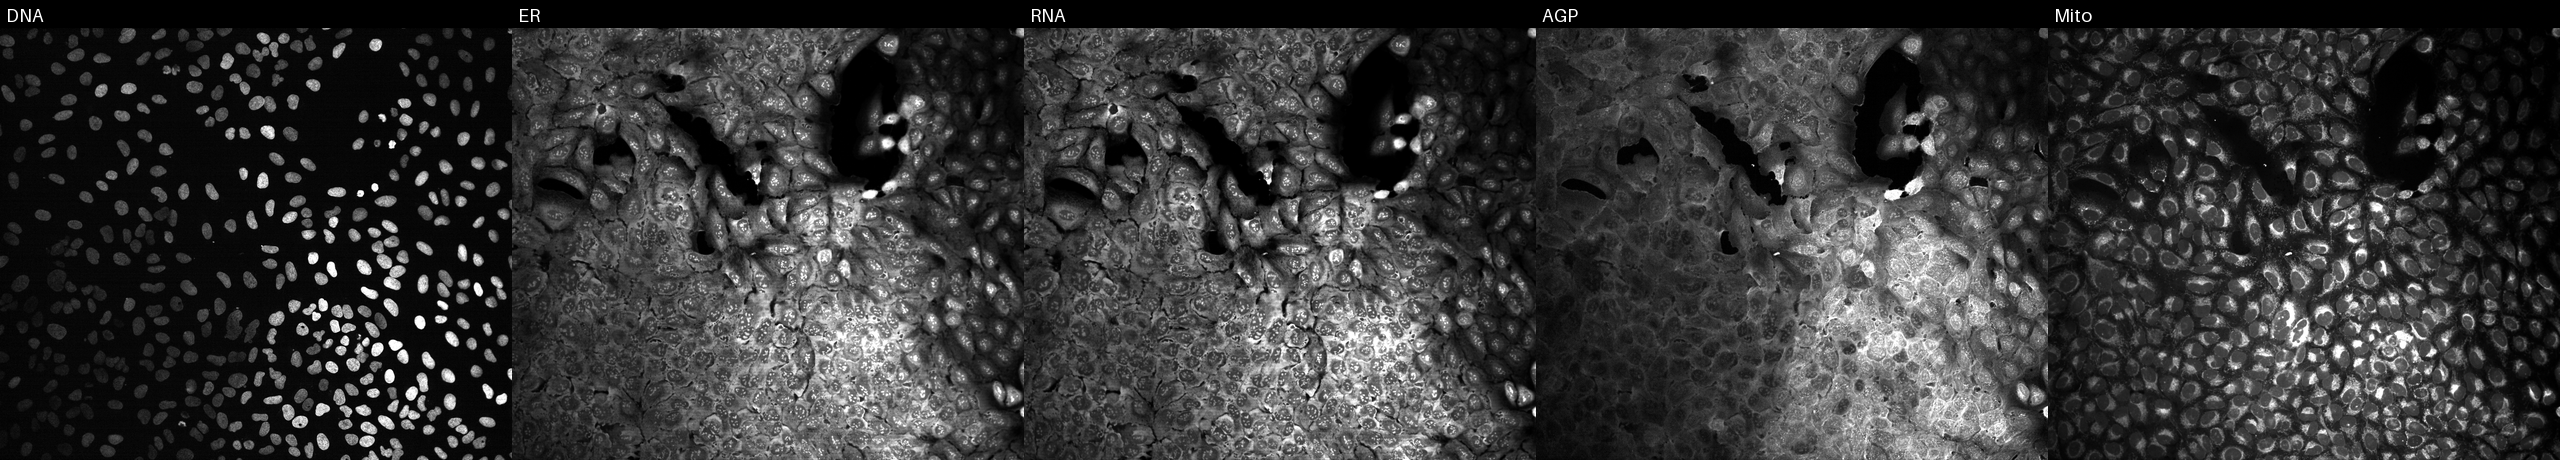
High-content fluorescence microscopy (Cell Painting). Cell line: U2OS. Perturbation: with a non-targeting CRISPR guide (negative control) (JUMP id JCP2022_800002). The five panels, left to right, show DNA, ER, RNA, AGP, and Mito.